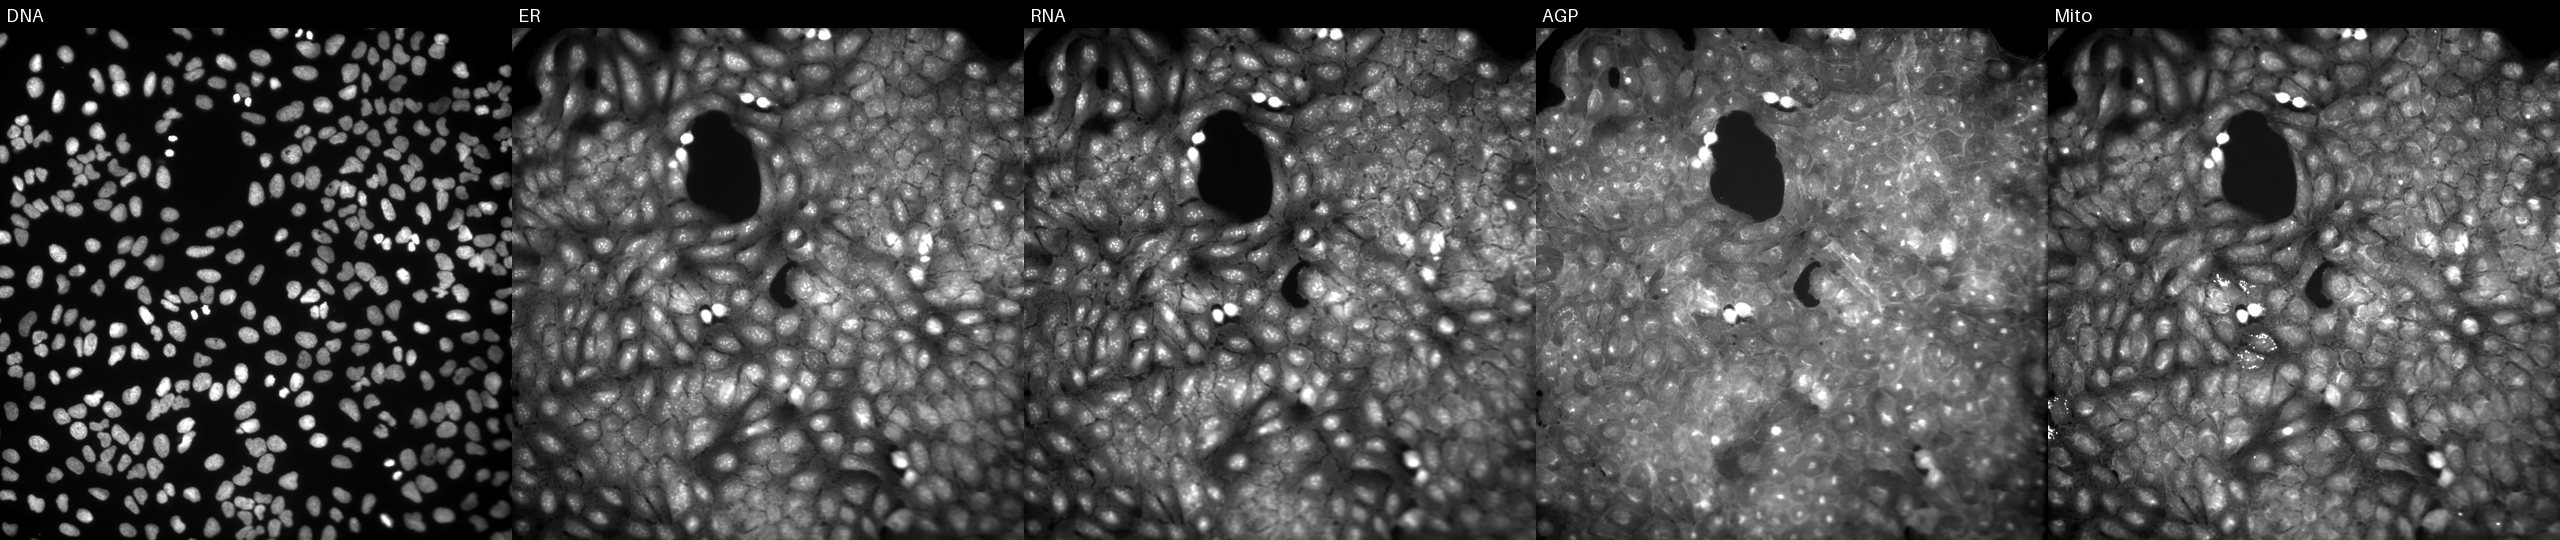
JUMP Cell Painting — COMPOUND plate. U2OS cells perturbed with a small-molecule compound (InChIKey CACULLLIGGIVGK-UHFFFAOYSA-N) (JUMP id JCP2022_009803). The five panels, left to right, show DNA, ER, RNA, AGP, and Mito.